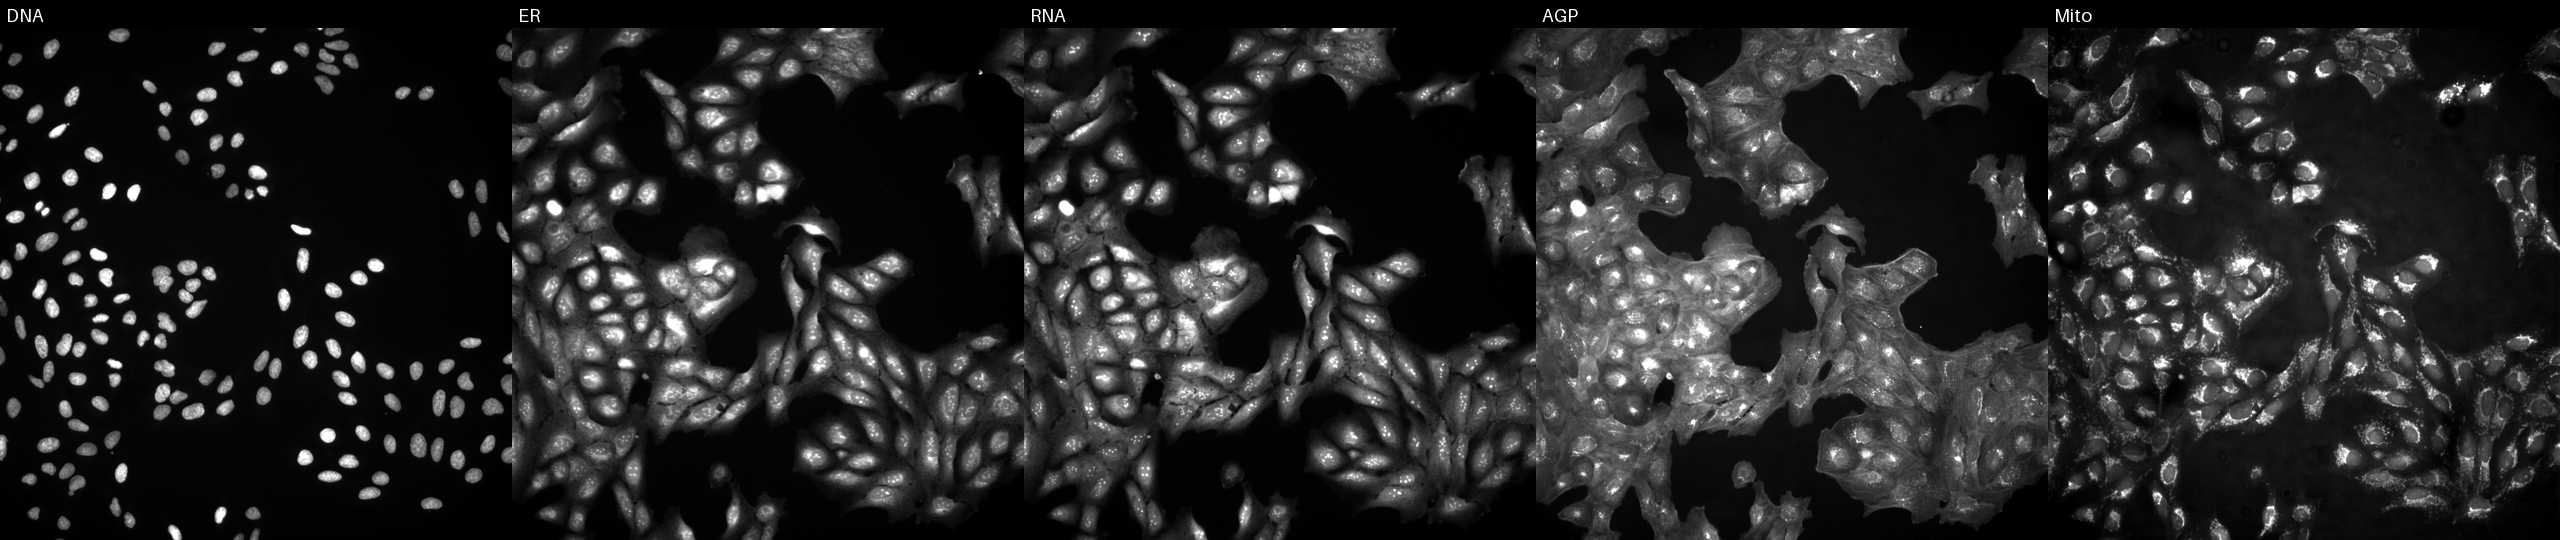
JUMP Cell Painting — ORF plate. U2OS cells in an empty control well (no perturbation). Panels show, left to right, DNA (nuclei); ER (endoplasmic reticulum); RNA (nucleoli and cytoplasmic RNA); AGP (actin cytoskeleton, Golgi, and plasma membrane); Mito (mitochondria). Source 4, plate BR00123946, well F08.